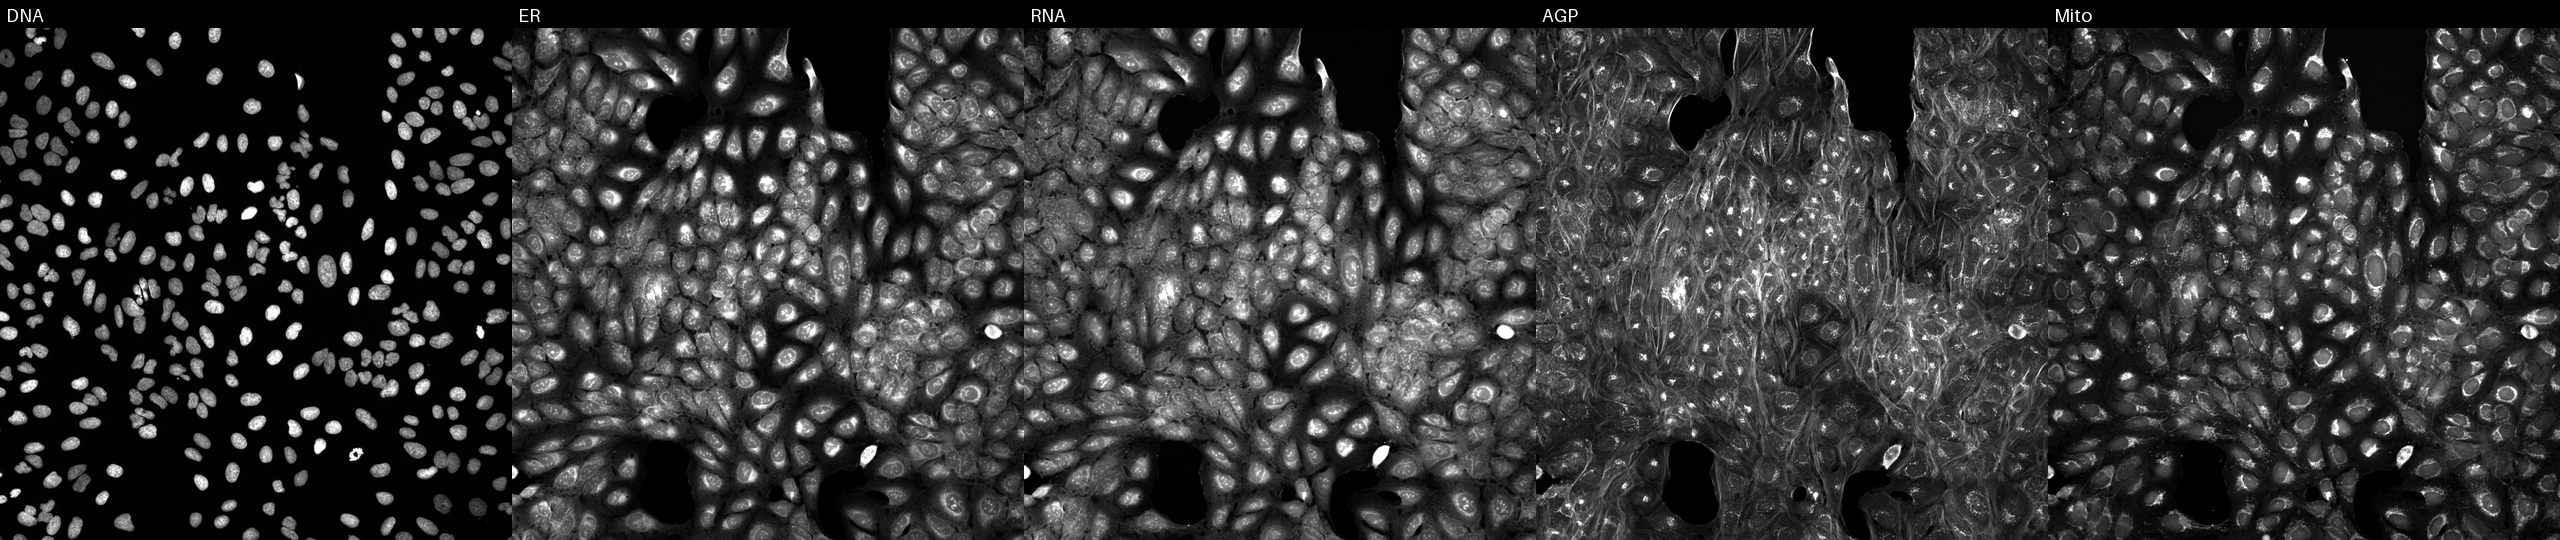
The five panels, left to right, show DNA, ER, RNA, AGP, and Mito. U2OS osteosarcoma cells exposed to a small-molecule compound (JUMP id JCP2022_029365). Cell Painting assay, JUMP-CP dataset.